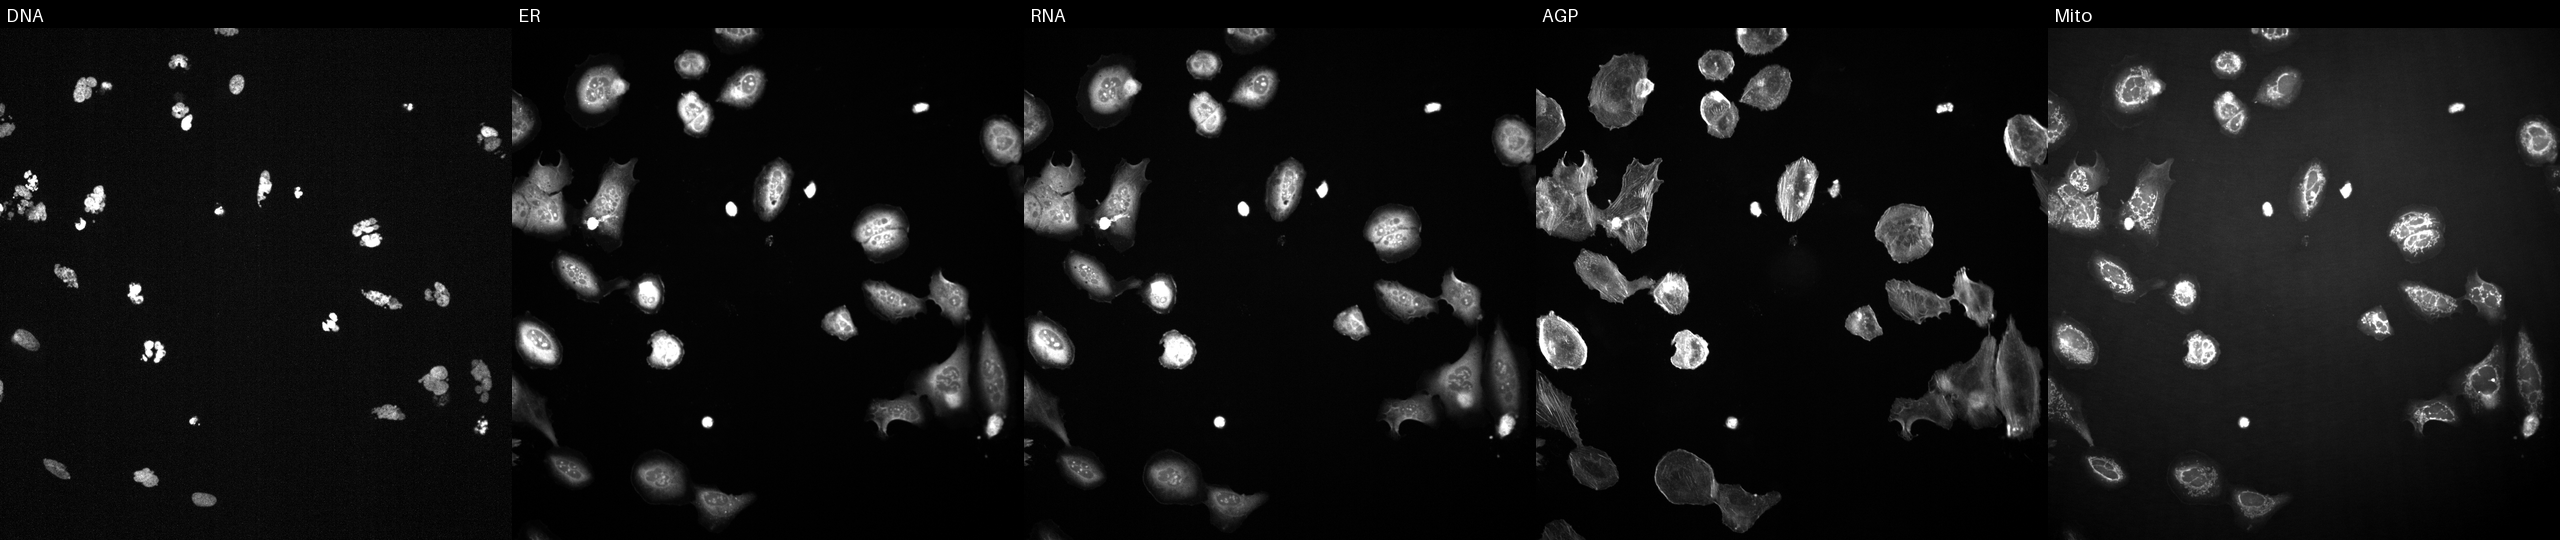
This image strip shows the five Cell Painting channels for a single field of U2OS cells perturbed with a small-molecule compound [SMILES: CC(=Cc1csc(C)n1)C1CC2OC2(C)CCCC(C)C(O)C(C)C(=O)C(C)(C)C(O)CC(=O)N1]. The five panels, left to right, show Hoechst 33342, concanavalin A, SYTO 14, phalloidin and WGA, MitoTracker.